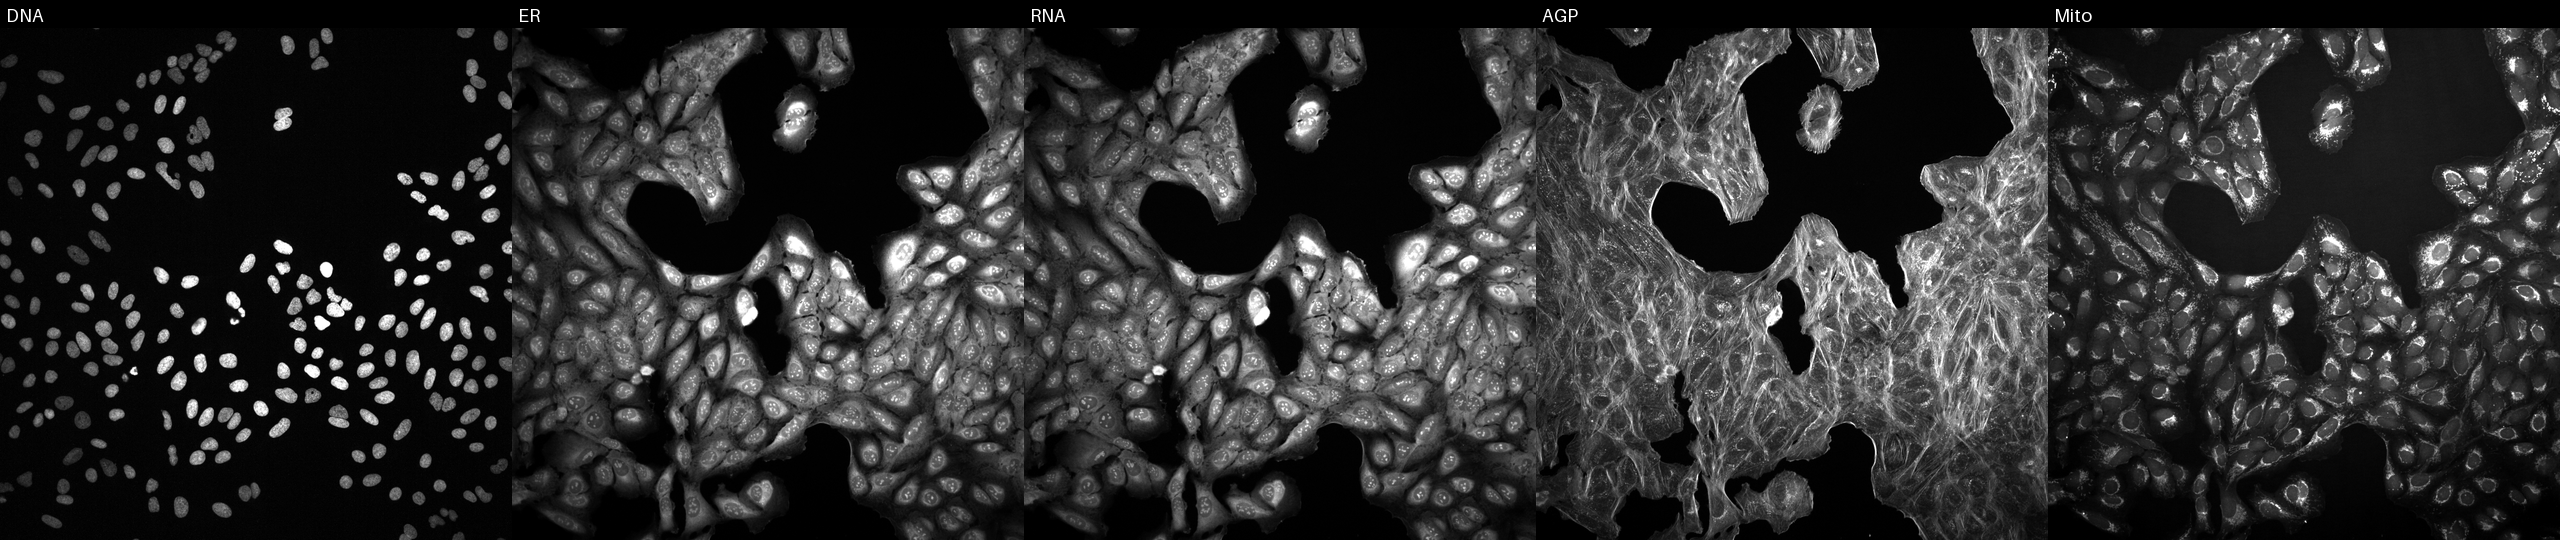
High-content fluorescence microscopy (Cell Painting). Cell line: U2OS. Perturbation: perturbed with a small-molecule compound (InChIKey HGVDHZBSSITLCT-UHFFFAOYSA-N) (JUMP id JCP2022_030094). The five panels, left to right, show Hoechst 33342, concanavalin A, SYTO 14, phalloidin and WGA, MitoTracker.